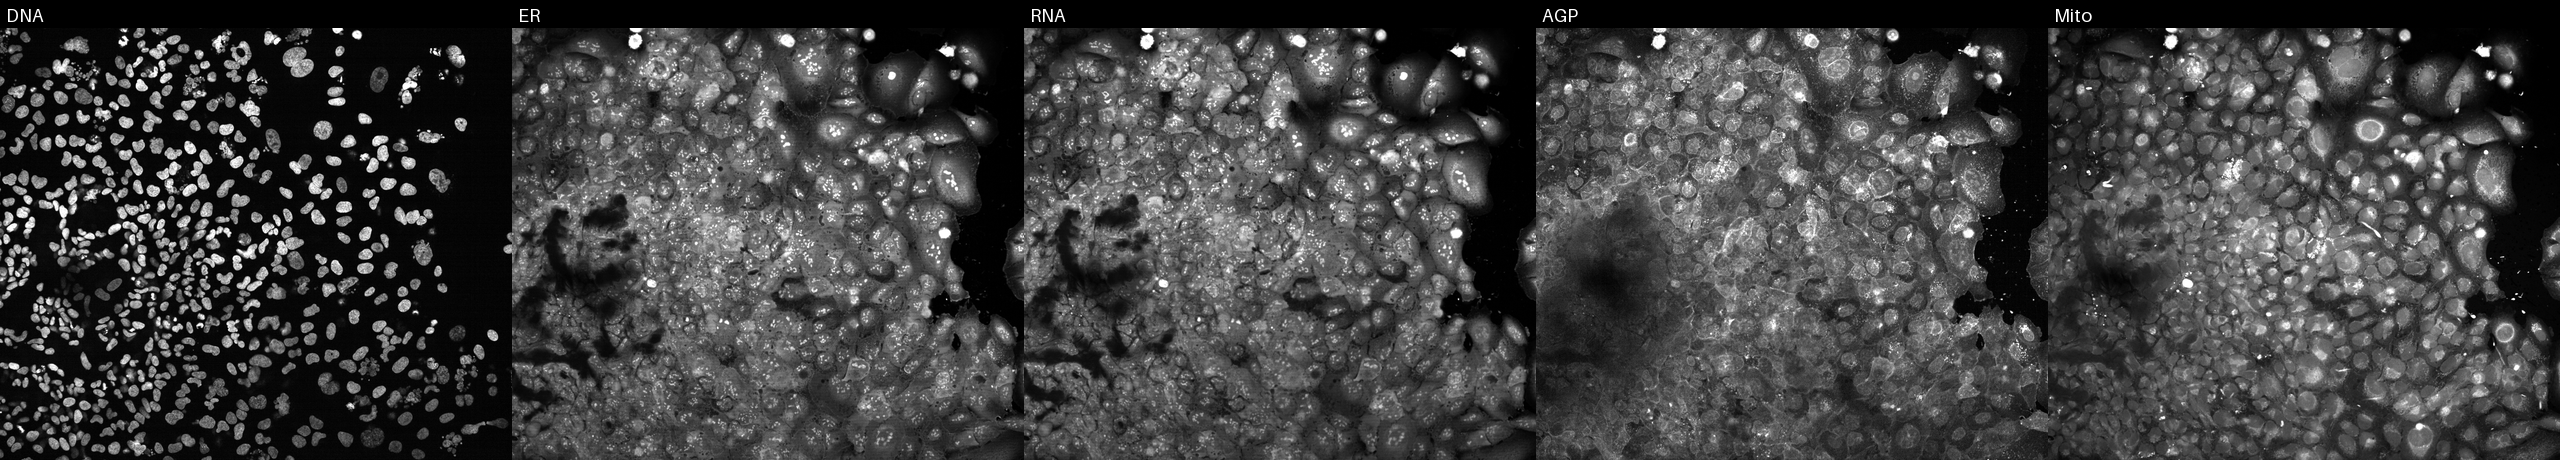
U2OS cells, Cell Painting assay, with PLK1 knocked out by CRISPR (positive control) (JUMP id JCP2022_805264). The five panels, left to right, show DNA, ER, RNA, AGP, and Mito. Each panel is percentile-stretched 16-bit fluorescence.